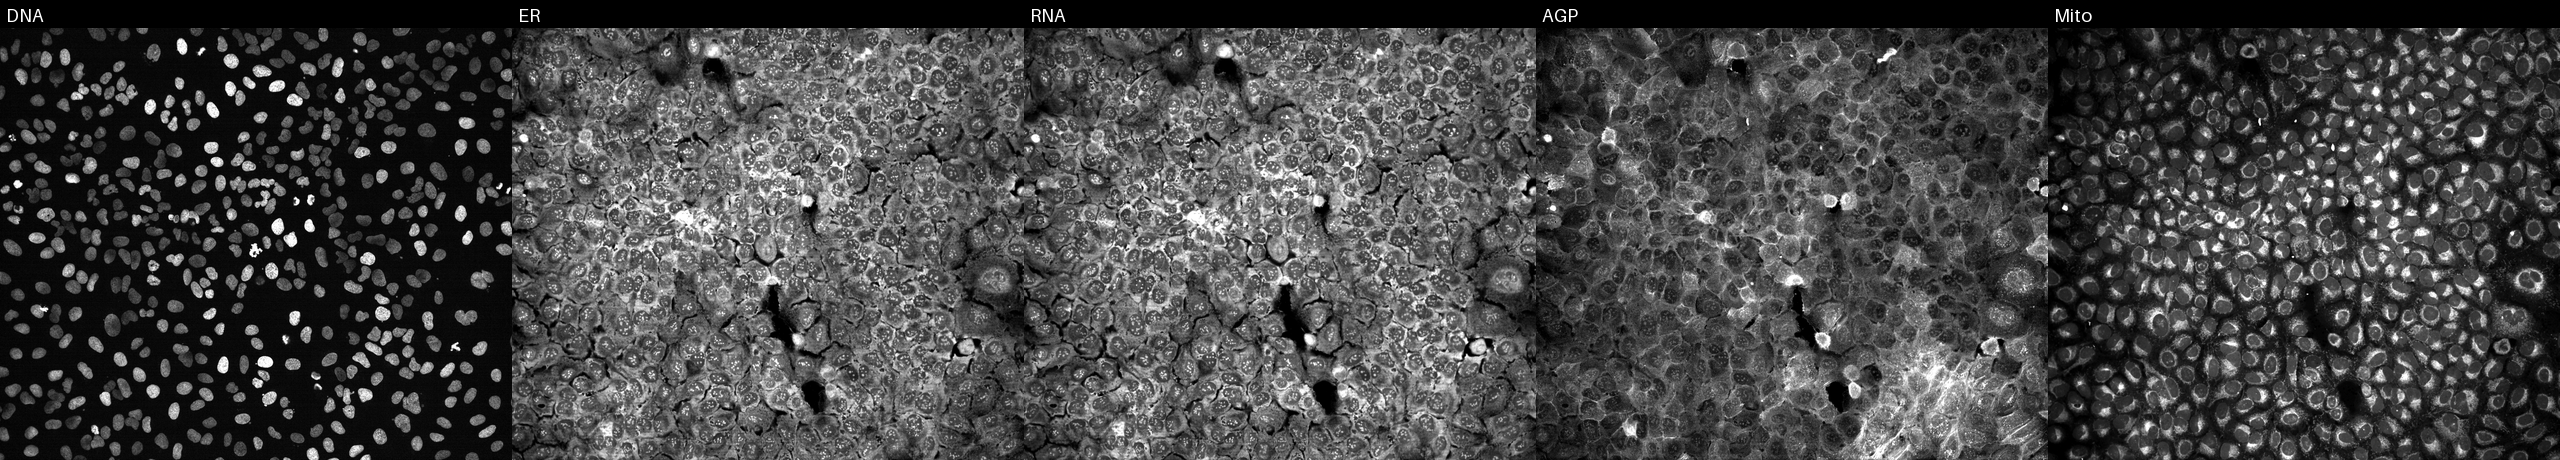
This image strip shows the five Cell Painting channels for a single field of U2OS cells with PPIF knocked out by CRISPR (JUMP id JCP2022_805414). Channels (left→right): DNA, ER, RNA, AGP, and Mito. Source 13, plate CP-CC9-R2-01, well D20.